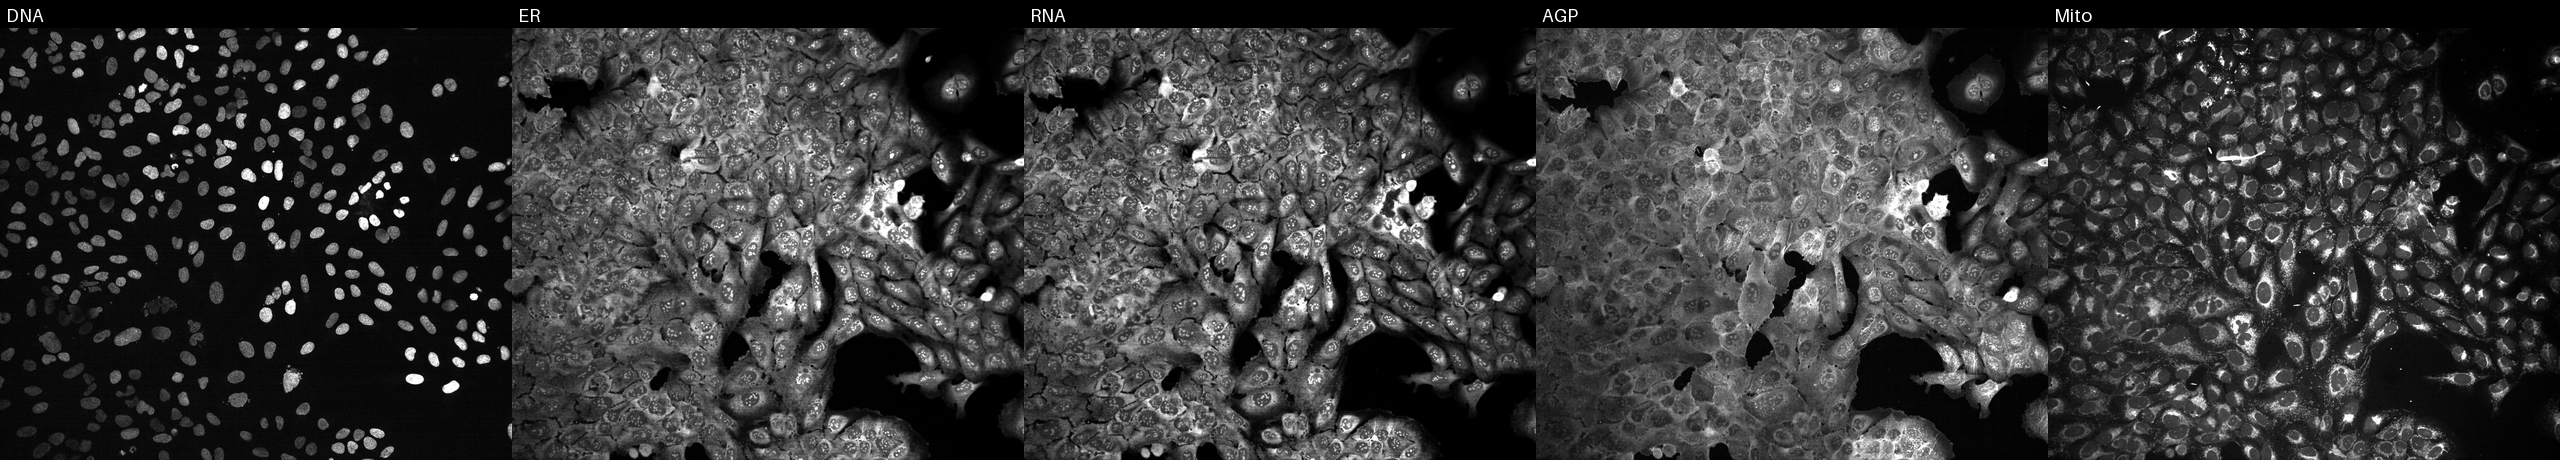
High-content fluorescence microscopy (Cell Painting). Cell line: U2OS. Perturbation: following CRISPR knockout of GPHN. From left to right: DNA (nuclei); ER (endoplasmic reticulum); RNA (nucleoli and cytoplasmic RNA); AGP (actin cytoskeleton, Golgi, and plasma membrane); Mito (mitochondria).